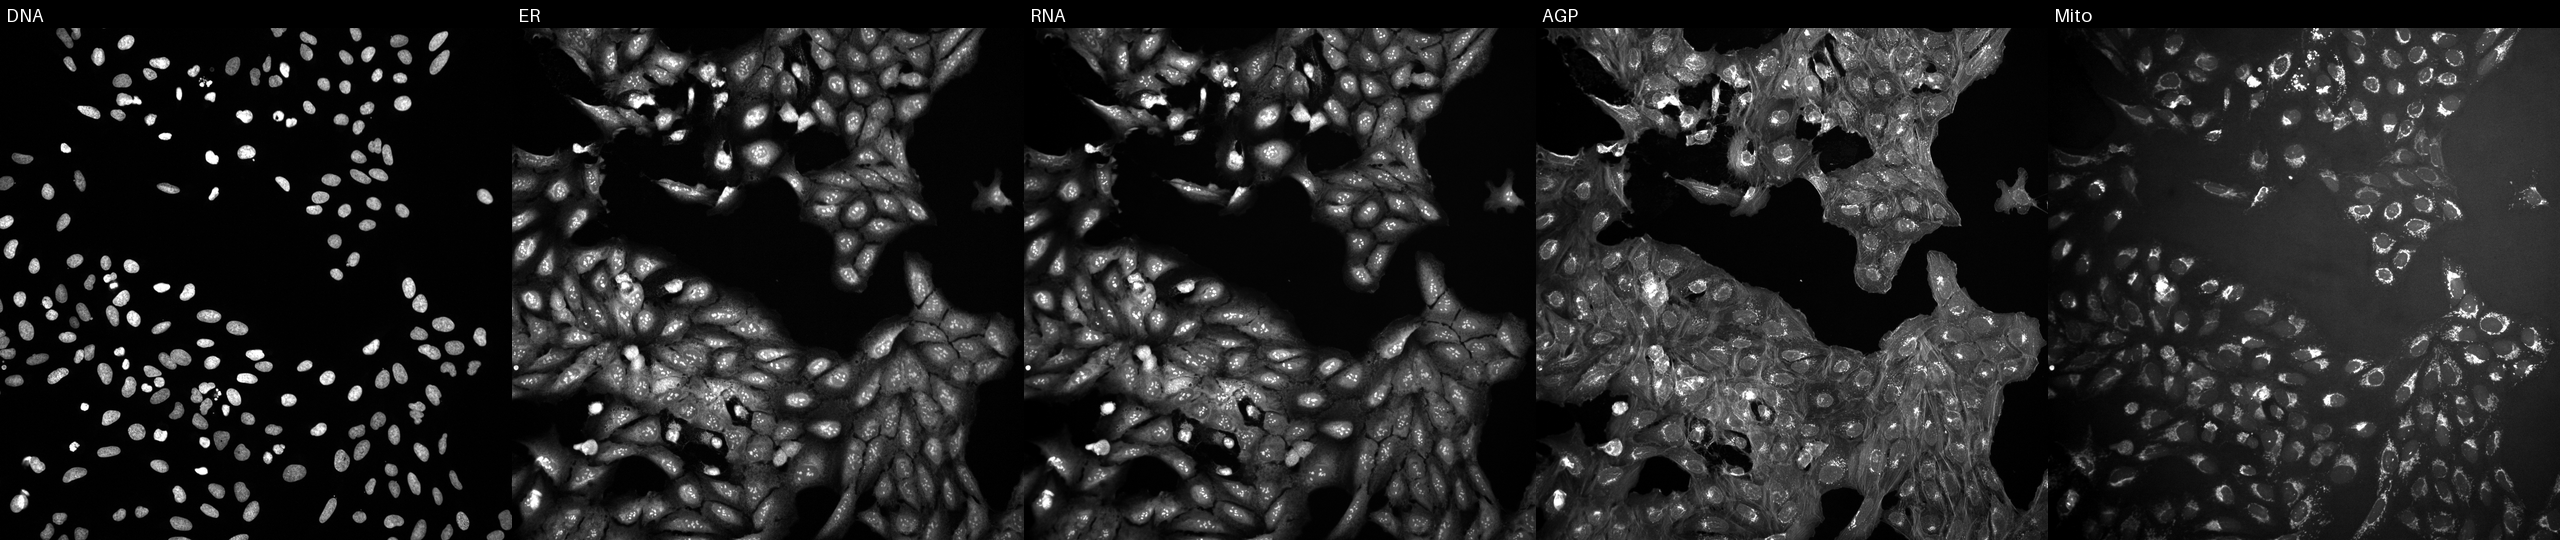
JUMP Cell Painting — COMPOUND plate. U2OS cells treated with a small-molecule compound (InChIKey MOQWDHSSODJEDU-UHFFFAOYSA-N). Panels show, left to right, DNA, ER, RNA, AGP, and Mito.